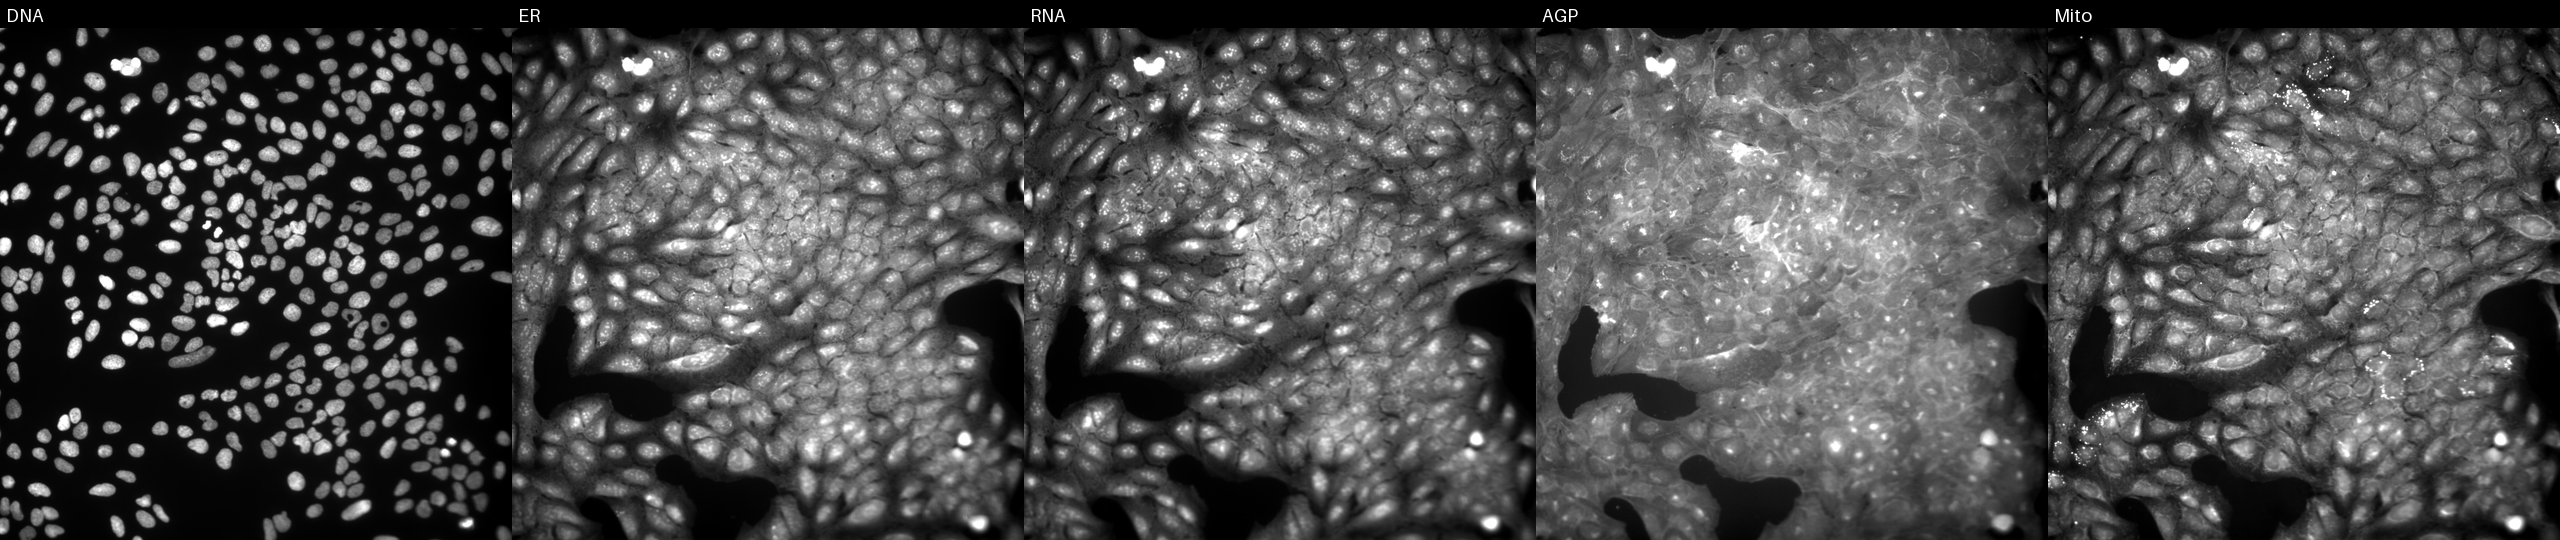
High-content fluorescence microscopy (Cell Painting). Cell line: U2OS. Perturbation: exposed to a small-molecule compound [SMILES: COc1cc(C(=O)Nc2c(C)cc(C)cc2C)c([N+](=O)[O-])cc1OC] (JUMP id JCP2022_048848). Panels show, left to right, DNA (nuclei); ER (endoplasmic reticulum); RNA (nucleoli and cytoplasmic RNA); AGP (actin cytoskeleton, Golgi, and plasma membrane); Mito (mitochondria). Source 9, plate GR00003381, well X38.